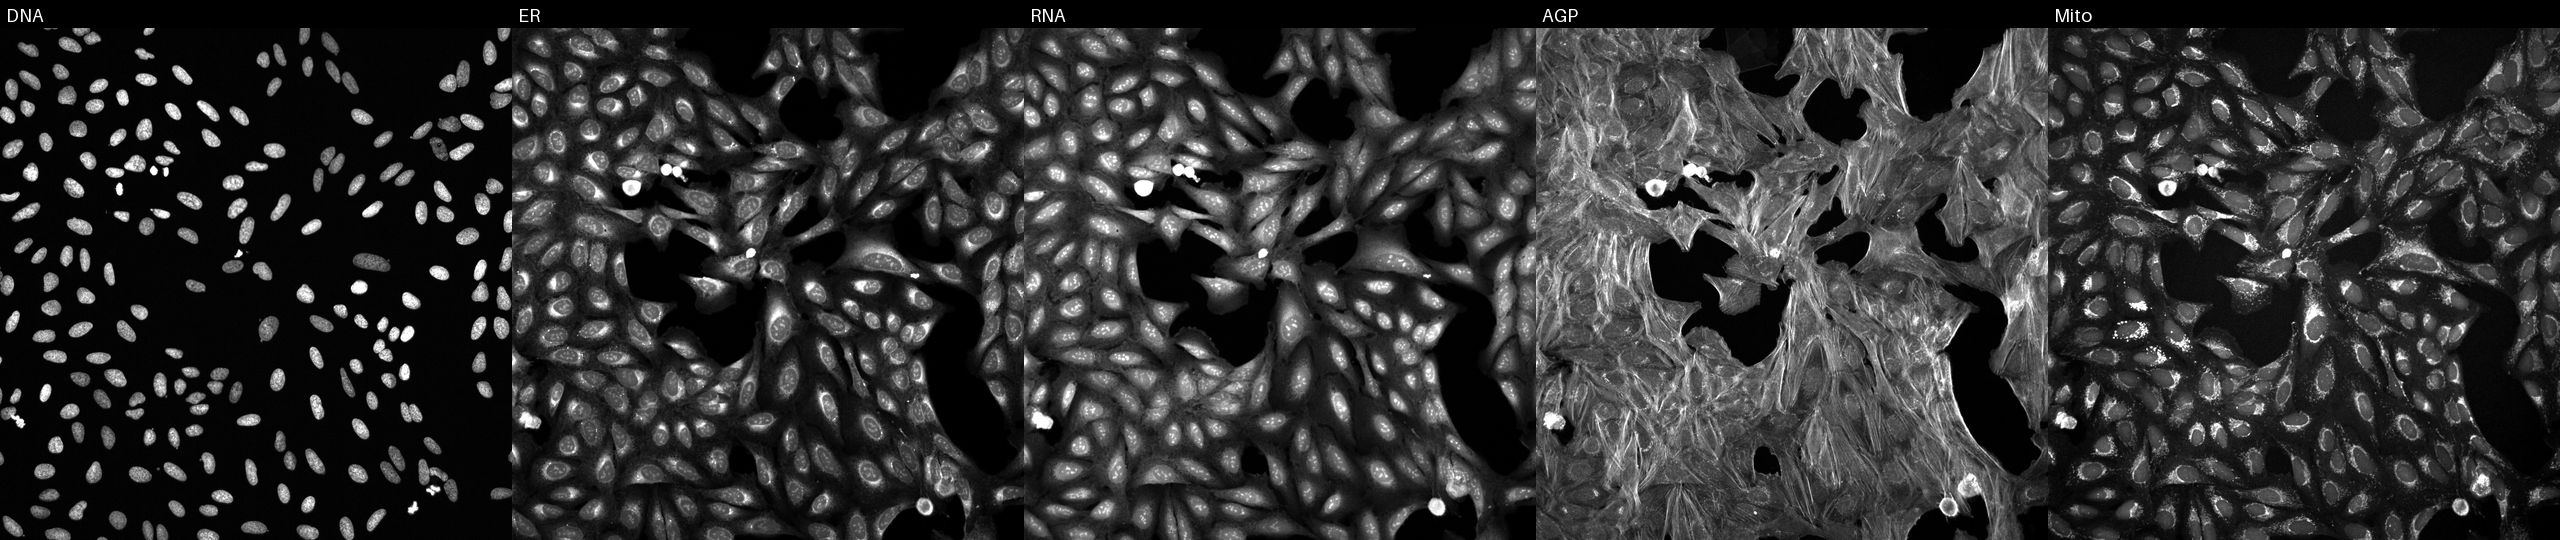
U2OS cells, Cell Painting assay, exposed to a small-molecule compound (InChIKey RVRIZGKCUCTNOO-UHFFFAOYSA-N) [SMILES: CCOc1ccccc1CNC(=O)c1ccc(-n2cnc(NC(=O)C3CC3)c2)cc1] (JUMP id JCP2022_081042). The five panels, left to right, show DNA, ER, RNA, AGP, and Mito. Each panel is percentile-stretched 16-bit fluorescence. Source 6, plate 110000293083, well H21.